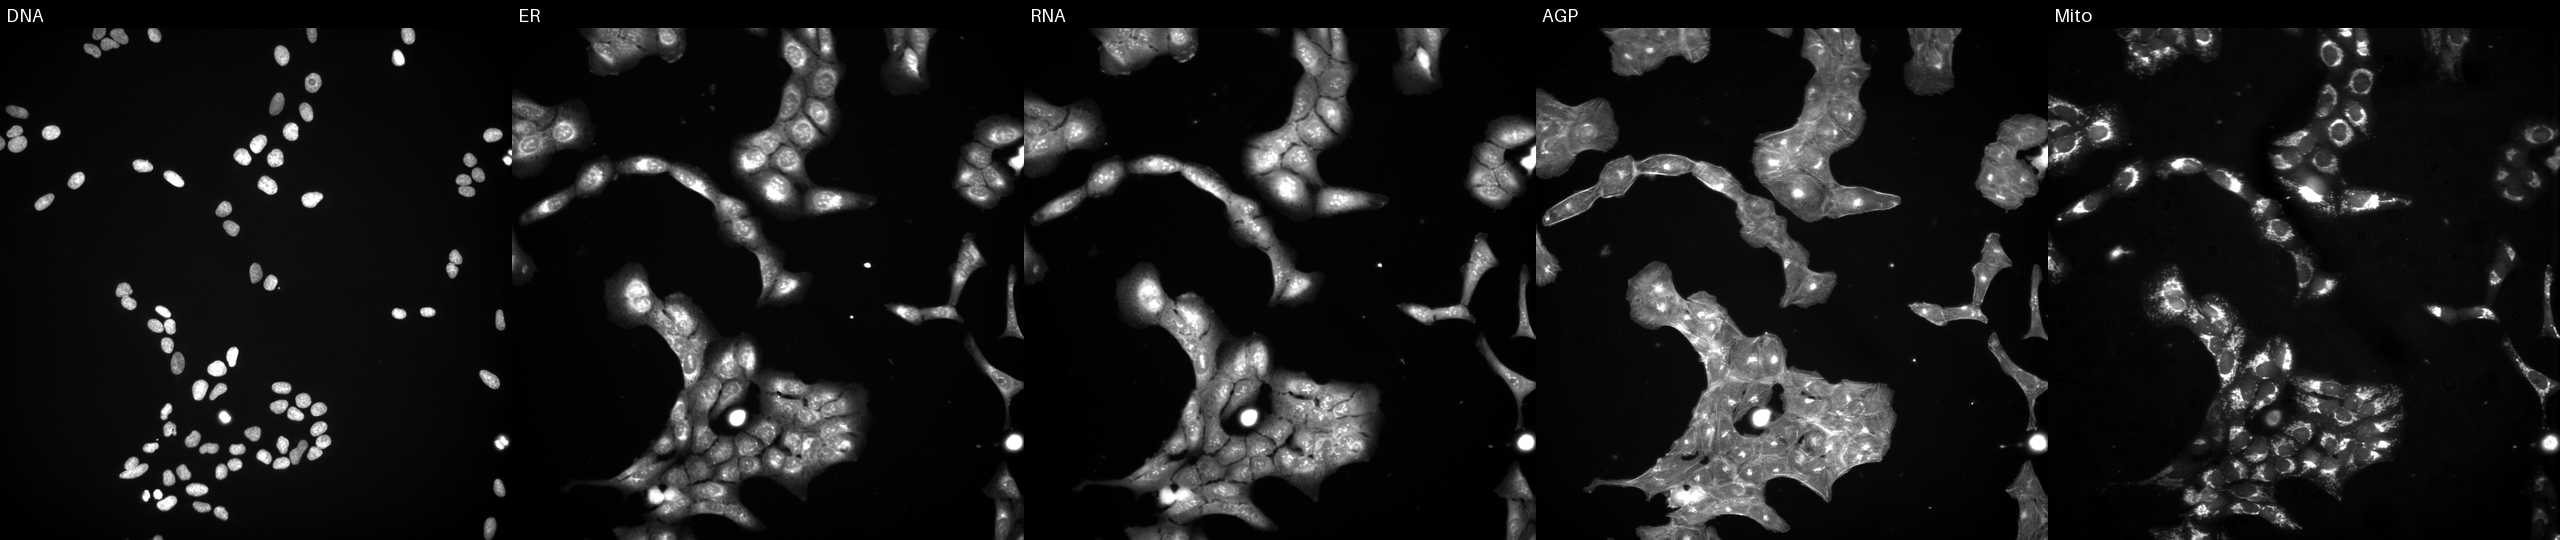
JUMP Cell Painting — TARGET2 plate. U2OS cells exposed to a small-molecule compound (InChIKey WRLVHADVOGFZOZ-UHFFFAOYSA-N). The five panels, left to right, show Hoechst 33342, concanavalin A, SYTO 14, phalloidin and WGA, MitoTracker.